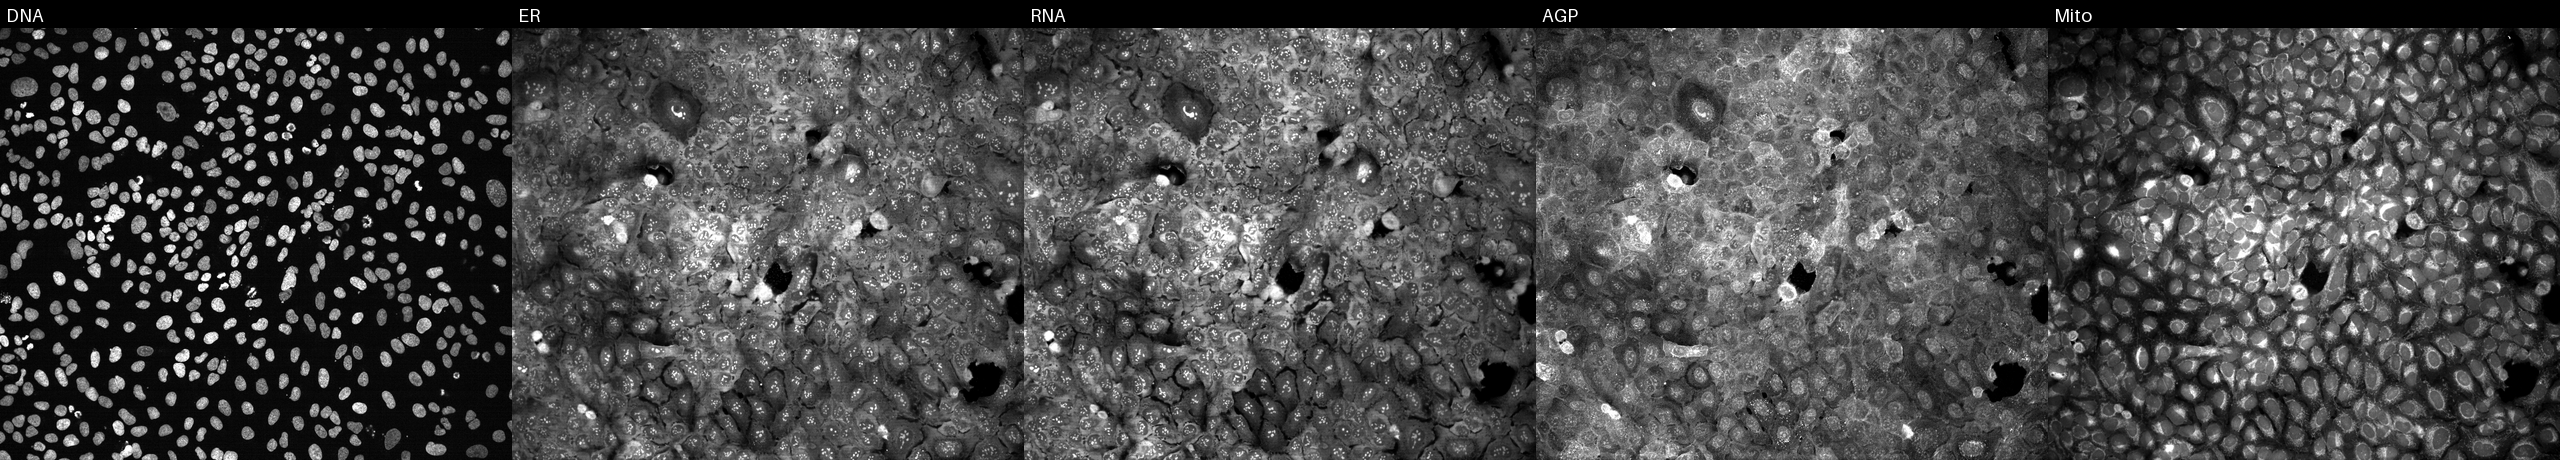
U2OS cells, Cell Painting assay, with NGLY1 knocked out by CRISPR. Channels (left→right): DNA (nuclei); ER (endoplasmic reticulum); RNA (nucleoli and cytoplasmic RNA); AGP (actin cytoskeleton, Golgi, and plasma membrane); Mito (mitochondria). Each panel is percentile-stretched 16-bit fluorescence.